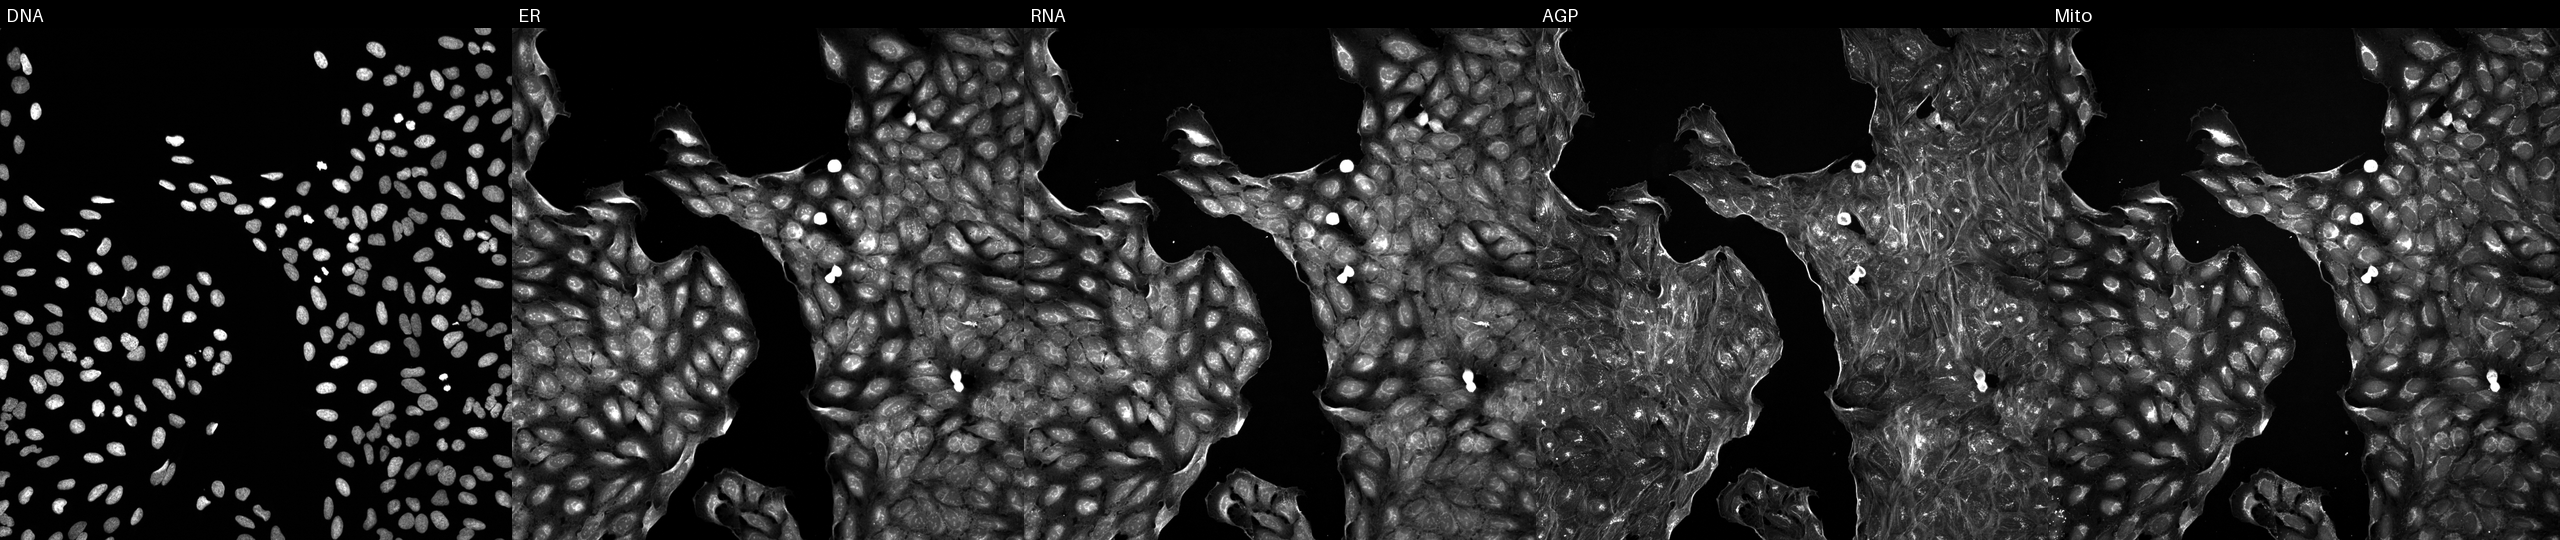
High-content fluorescence microscopy (Cell Painting). Cell line: U2OS. Perturbation: perturbed with a small-molecule compound (InChIKey JLKXZEWTASFTJG-UHFFFAOYSA-N). Panels show, left to right, Hoechst 33342, concanavalin A, SYTO 14, phalloidin and WGA, MitoTracker.